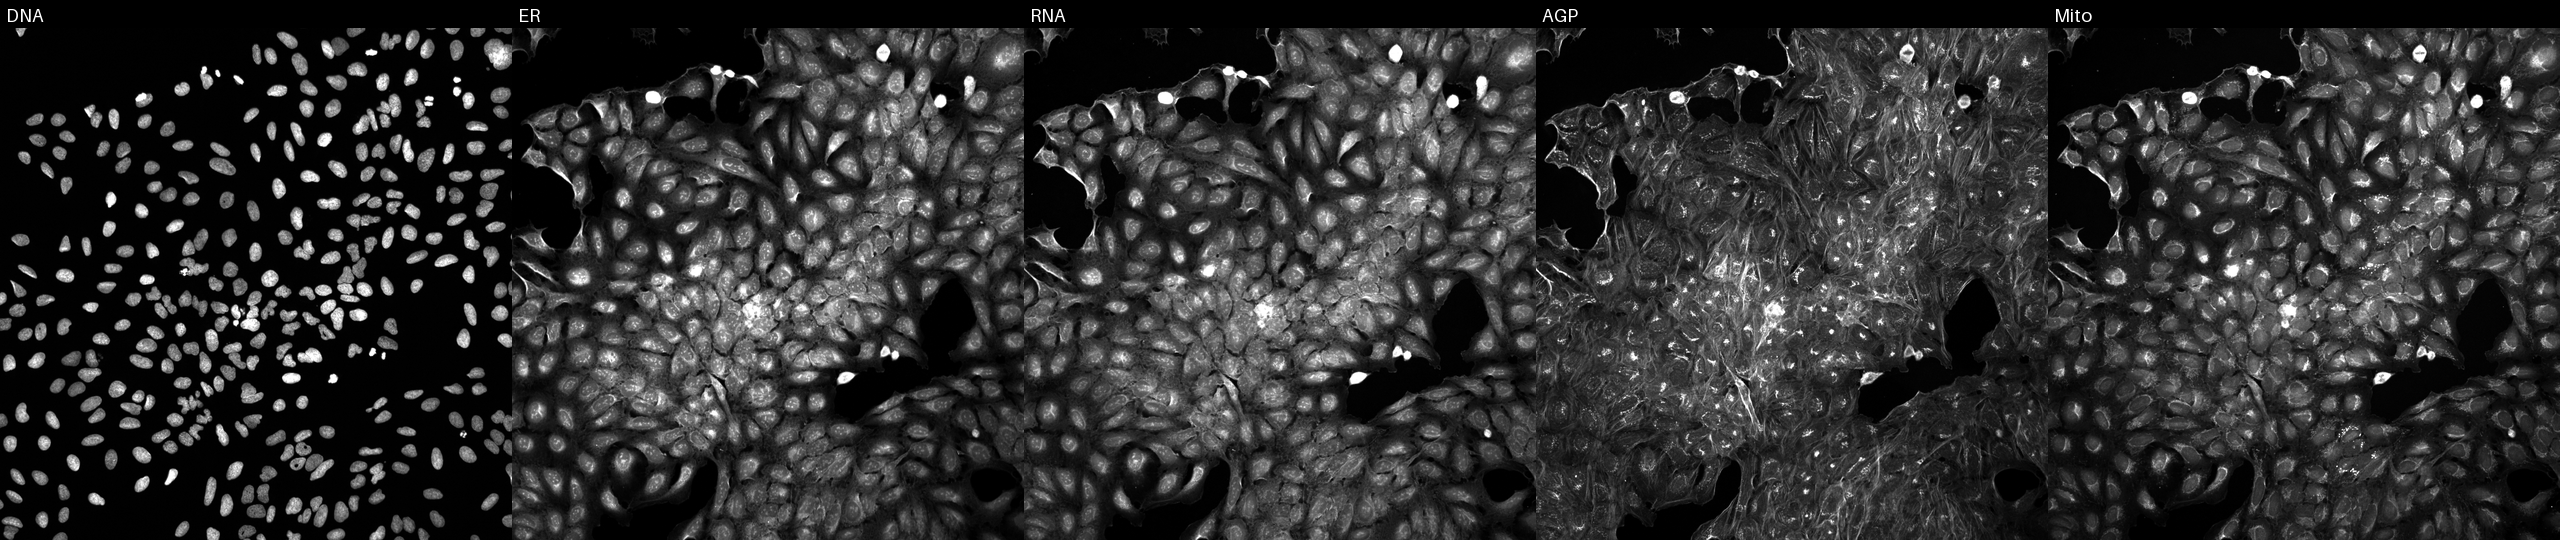
JUMP Cell Painting — COMPOUND plate. U2OS cells perturbed with a small-molecule compound (JUMP id JCP2022_087838). From left to right: DNA, ER, RNA, AGP, and Mito.